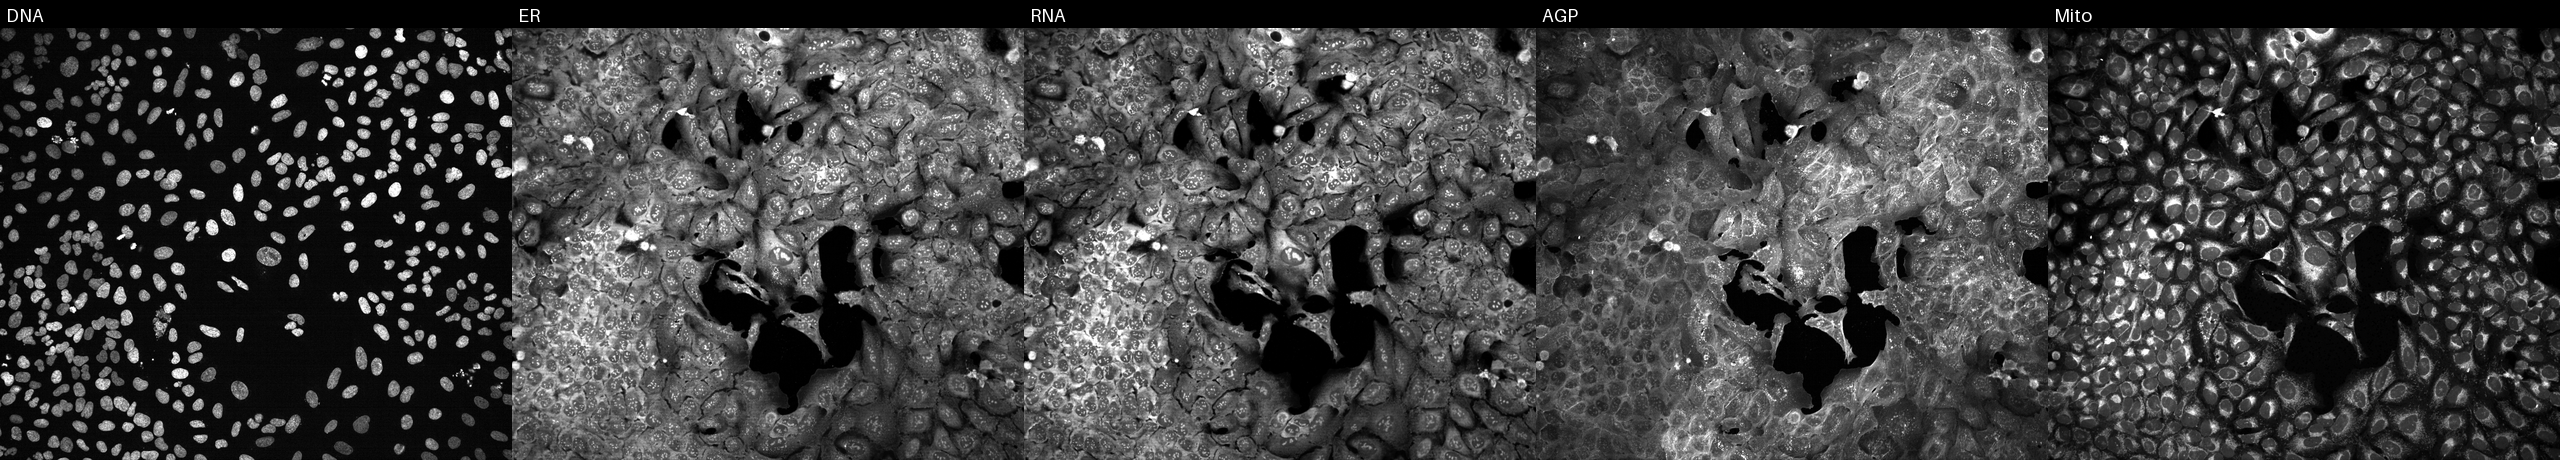
U2OS cells, Cell Painting assay, following CRISPR knockout of CPA1 (JUMP id JCP2022_801464). The five panels, left to right, show DNA, ER, RNA, AGP, and Mito. Each panel is percentile-stretched 16-bit fluorescence.